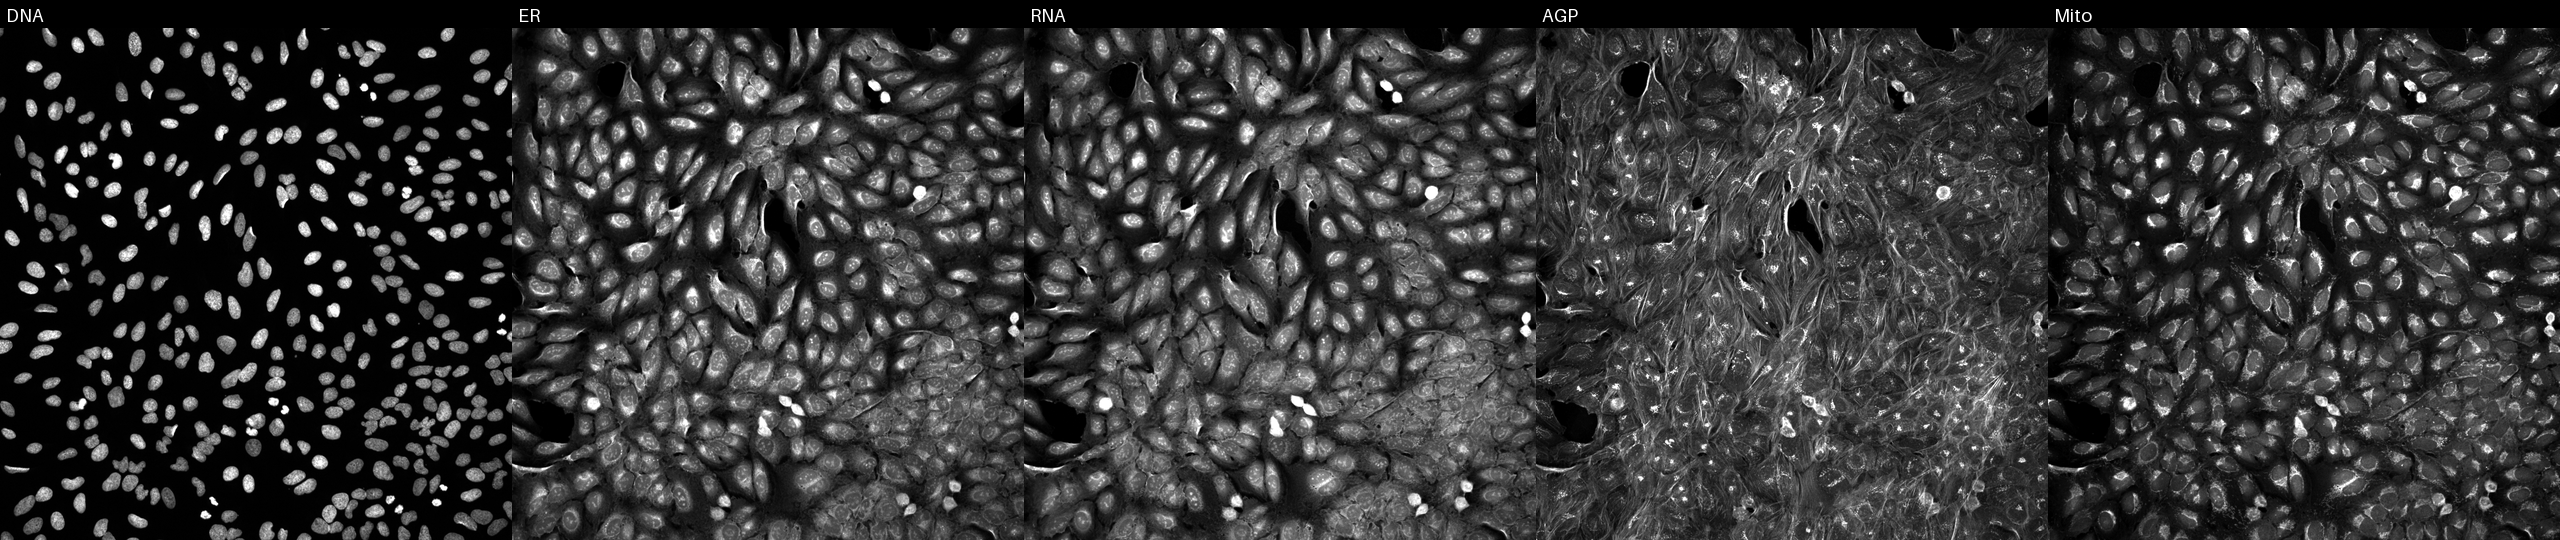
U2OS cells, Cell Painting assay, perturbed with a small-molecule compound [SMILES: Cc1cc(C)cc(C(=O)N(C)C(Cc2ccc(-c3ccccc3)cc2)C(=O)NC(Cc2c[nH]c3ccccc23)C(=O)O)c1]. From left to right: DNA, ER, RNA, AGP, and Mito. Each panel is percentile-stretched 16-bit fluorescence. Source 5, plate ACPJUM051, well E21.